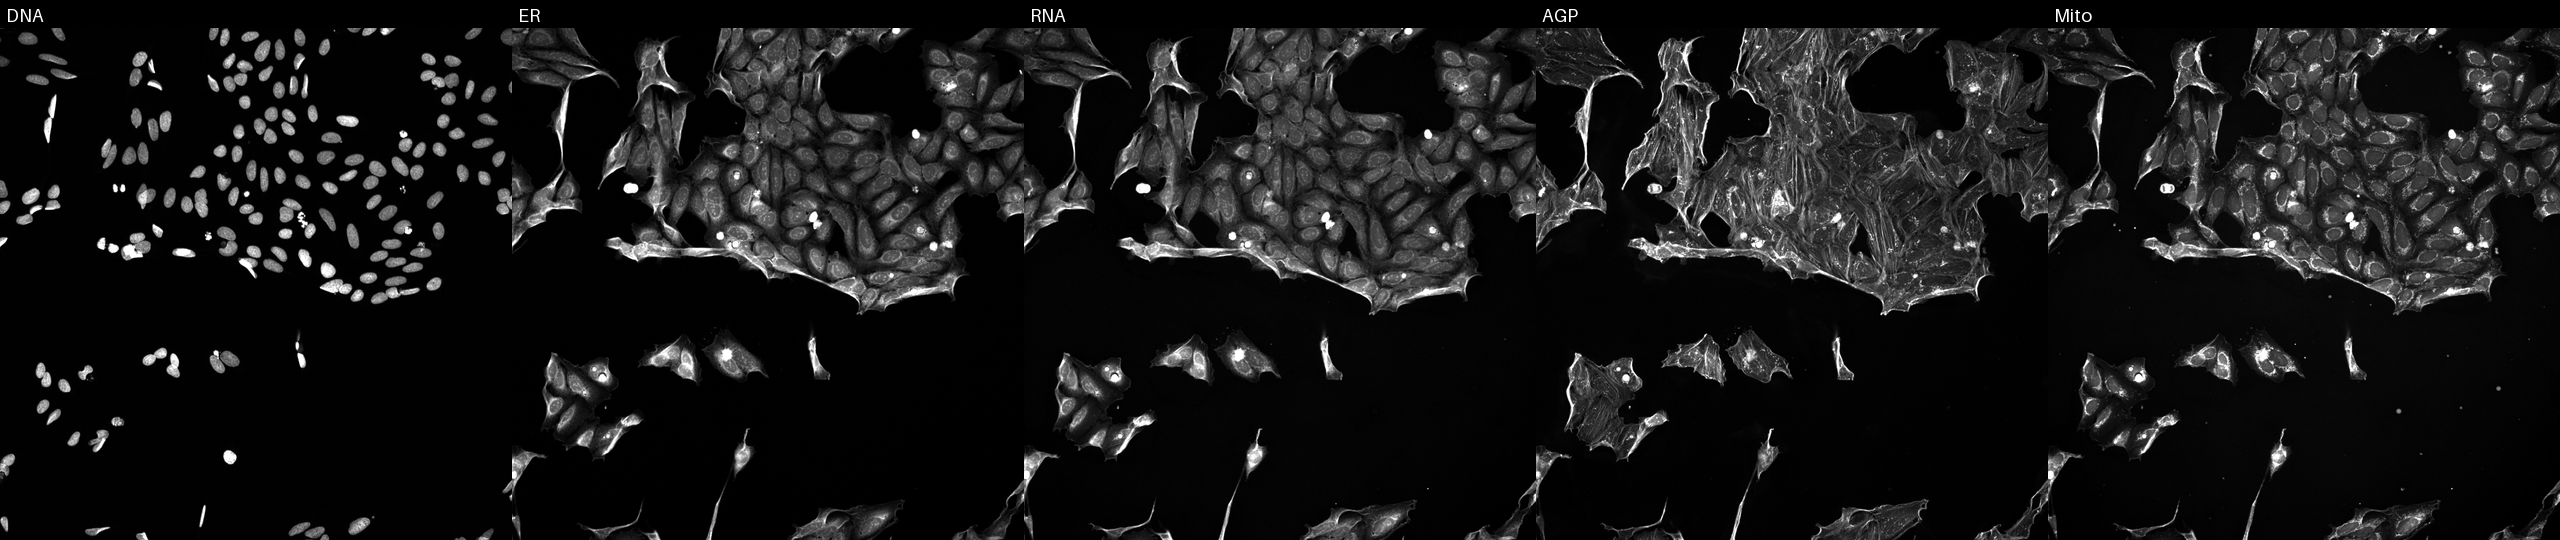
Five-channel Cell Painting image of U2OS cells exposed to a small-molecule compound (InChIKey KXBDTLQSDKGAEB-UHFFFAOYSA-N) [SMILES: C=CC(=O)Nc1cccc(N=c2[nH]c(=Nc3ccc(OCCOC)cc3)[nH]cc2F)c1] (JUMP id JCP2022_047545). The five panels, left to right, show Hoechst 33342, concanavalin A, SYTO 14, phalloidin and WGA, MitoTracker.